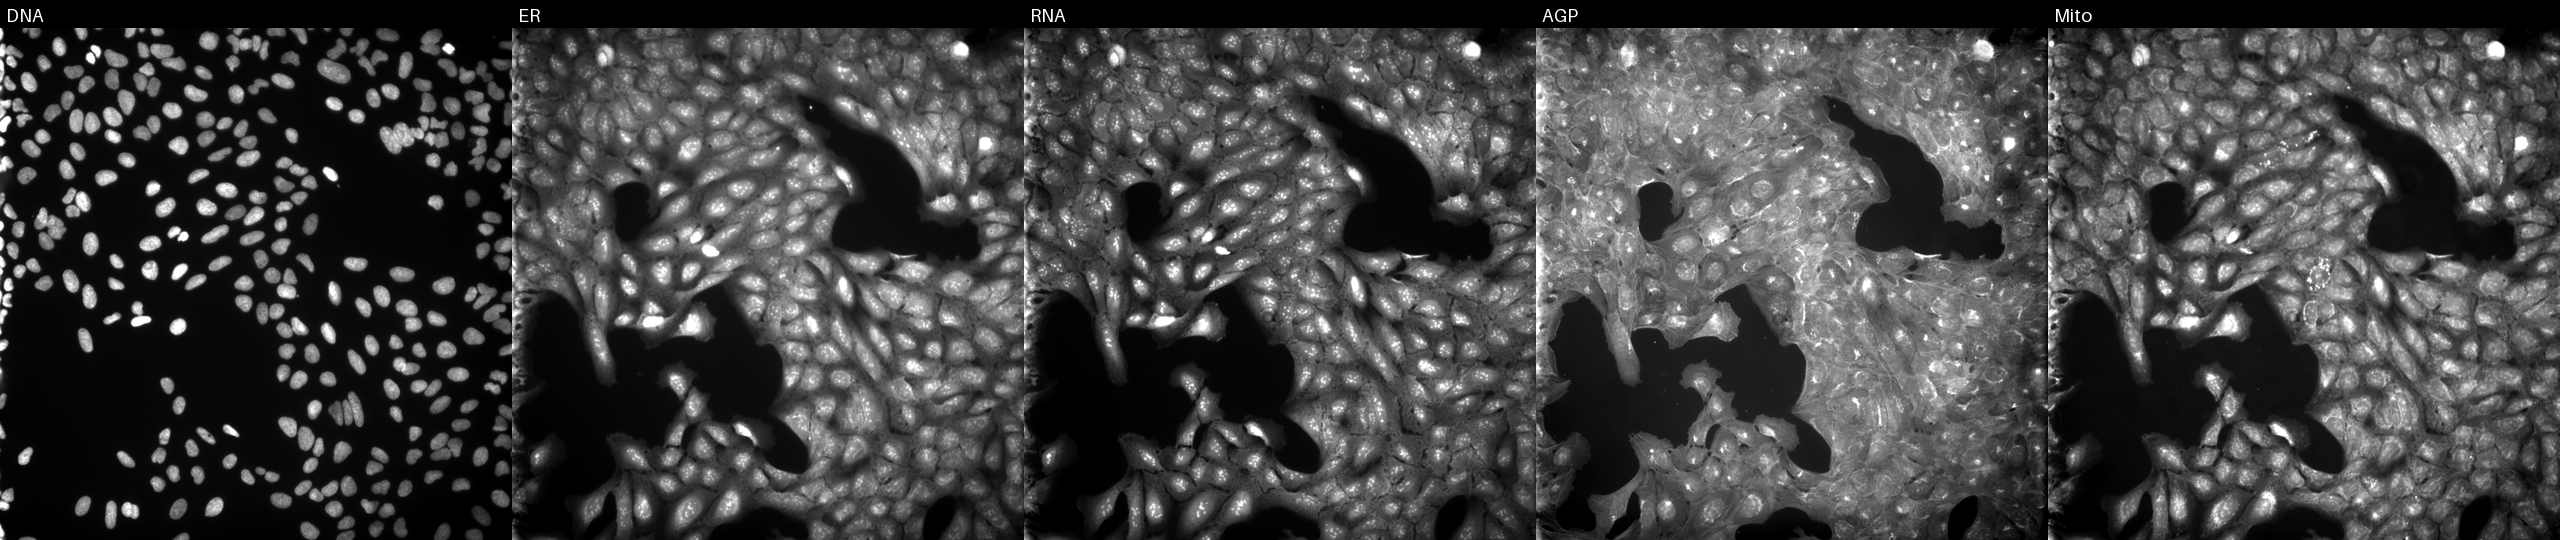
Five-channel Cell Painting image of U2OS cells treated with a small-molecule compound (InChIKey MZHPUAGJDBODSC-UHFFFAOYSA-N) [SMILES: COCCCn1c(=N)c(C(N)=S)cc2c(=O)n3cccc(C)c3nc21]. Panels show, left to right, DNA (nuclei); ER (endoplasmic reticulum); RNA (nucleoli and cytoplasmic RNA); AGP (actin cytoskeleton, Golgi, and plasma membrane); Mito (mitochondria).